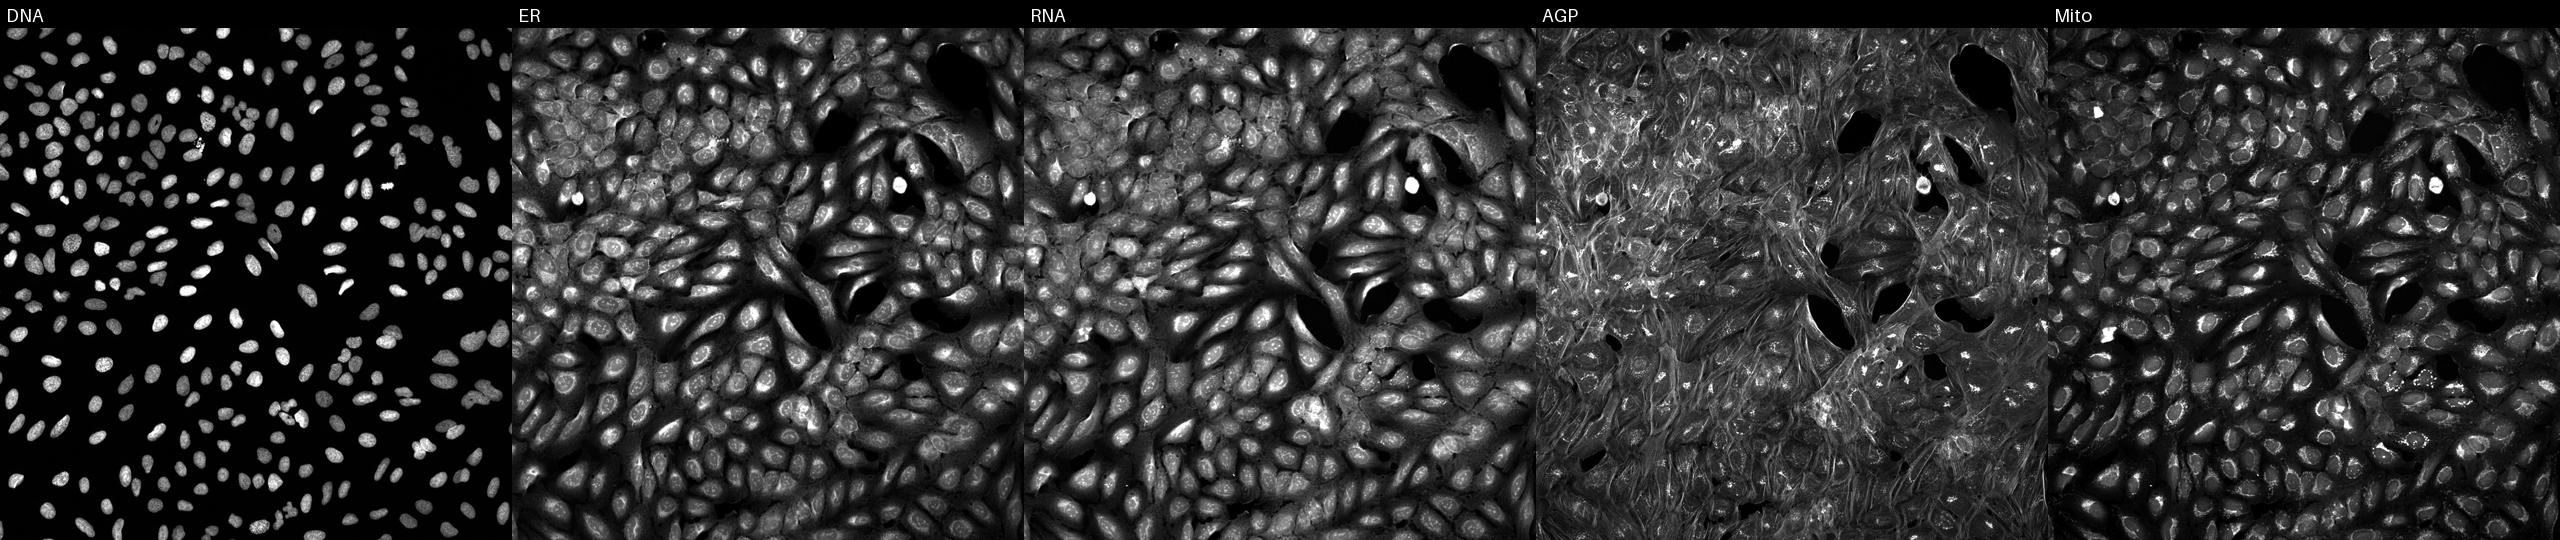
High-content fluorescence microscopy (Cell Painting). Cell line: U2OS. Perturbation: exposed to a small-molecule compound (InChIKey CKTSBUTUHBMZGZ-UHFFFAOYSA-N) [SMILES: N=c1ccn(C2CC(O)C(CO)O2)c(=O)[nH]1] (JUMP id JCP2022_011759). Panels show, left to right, DNA (nuclei); ER (endoplasmic reticulum); RNA (nucleoli and cytoplasmic RNA); AGP (actin cytoskeleton, Golgi, and plasma membrane); Mito (mitochondria). Source 5, plate ACPJUM012, well I13.